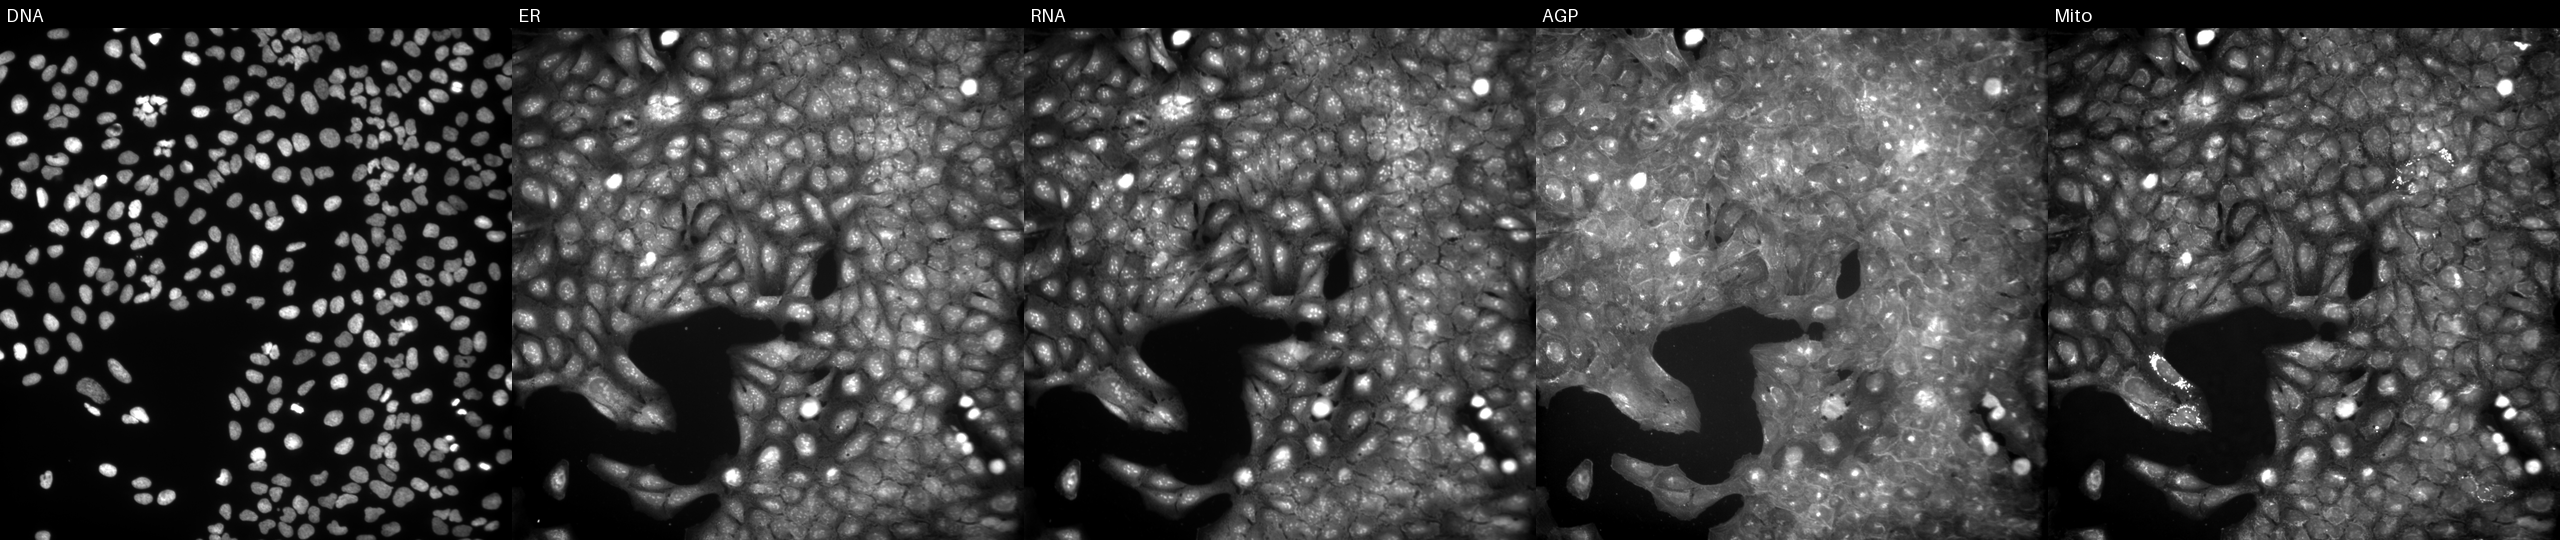
Five-channel Cell Painting image of U2OS cells exposed to a small-molecule compound (InChIKey LJEXBURUYABRJJ-UHFFFAOYSA-N) (JUMP id JCP2022_049788). Panels show, left to right, DNA (nuclei); ER (endoplasmic reticulum); RNA (nucleoli and cytoplasmic RNA); AGP (actin cytoskeleton, Golgi, and plasma membrane); Mito (mitochondria).